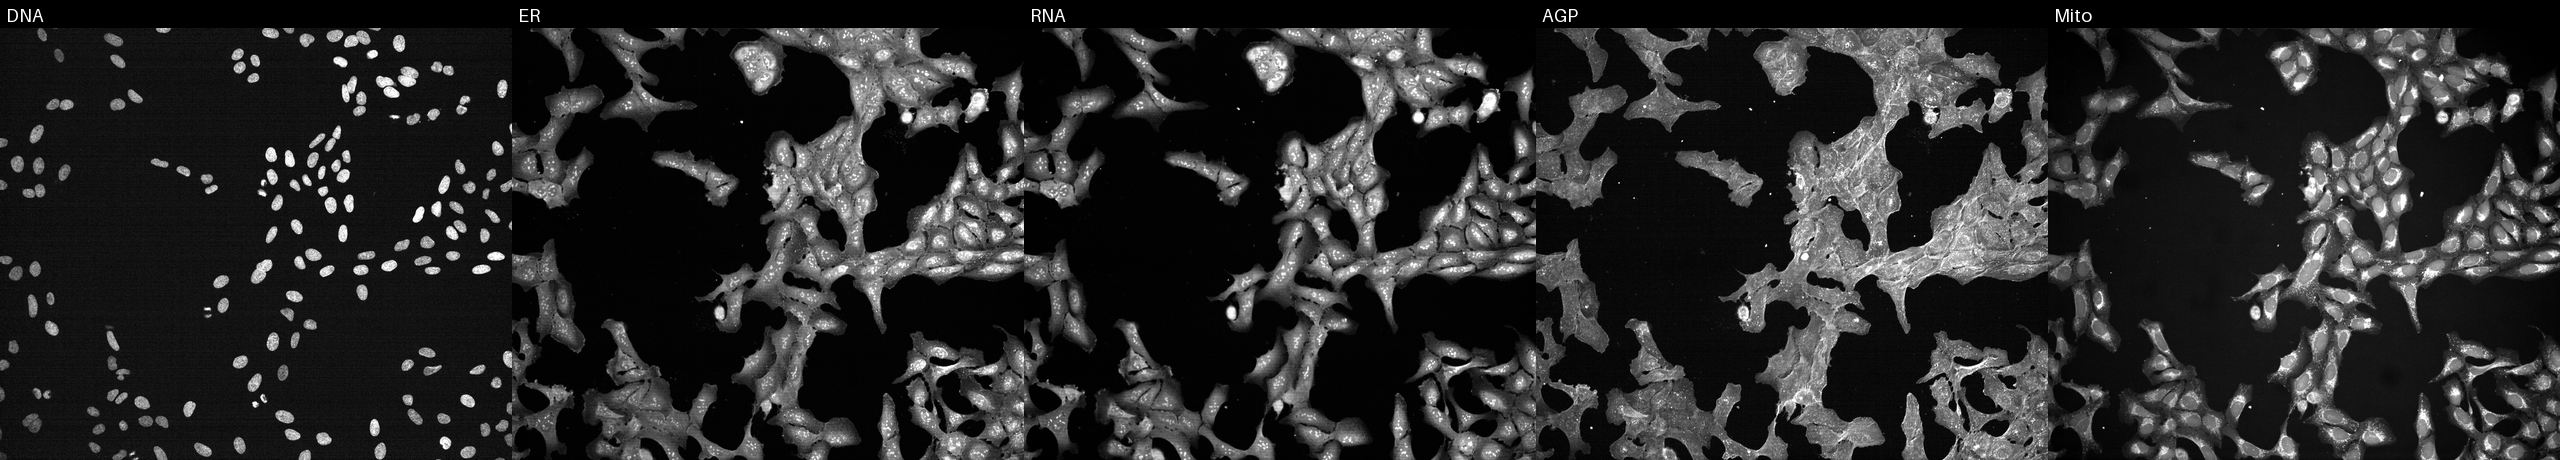
U2OS cells, Cell Painting assay, exposed to a small-molecule compound. Panels show, left to right, DNA, ER, RNA, AGP, and Mito. Each panel is percentile-stretched 16-bit fluorescence.